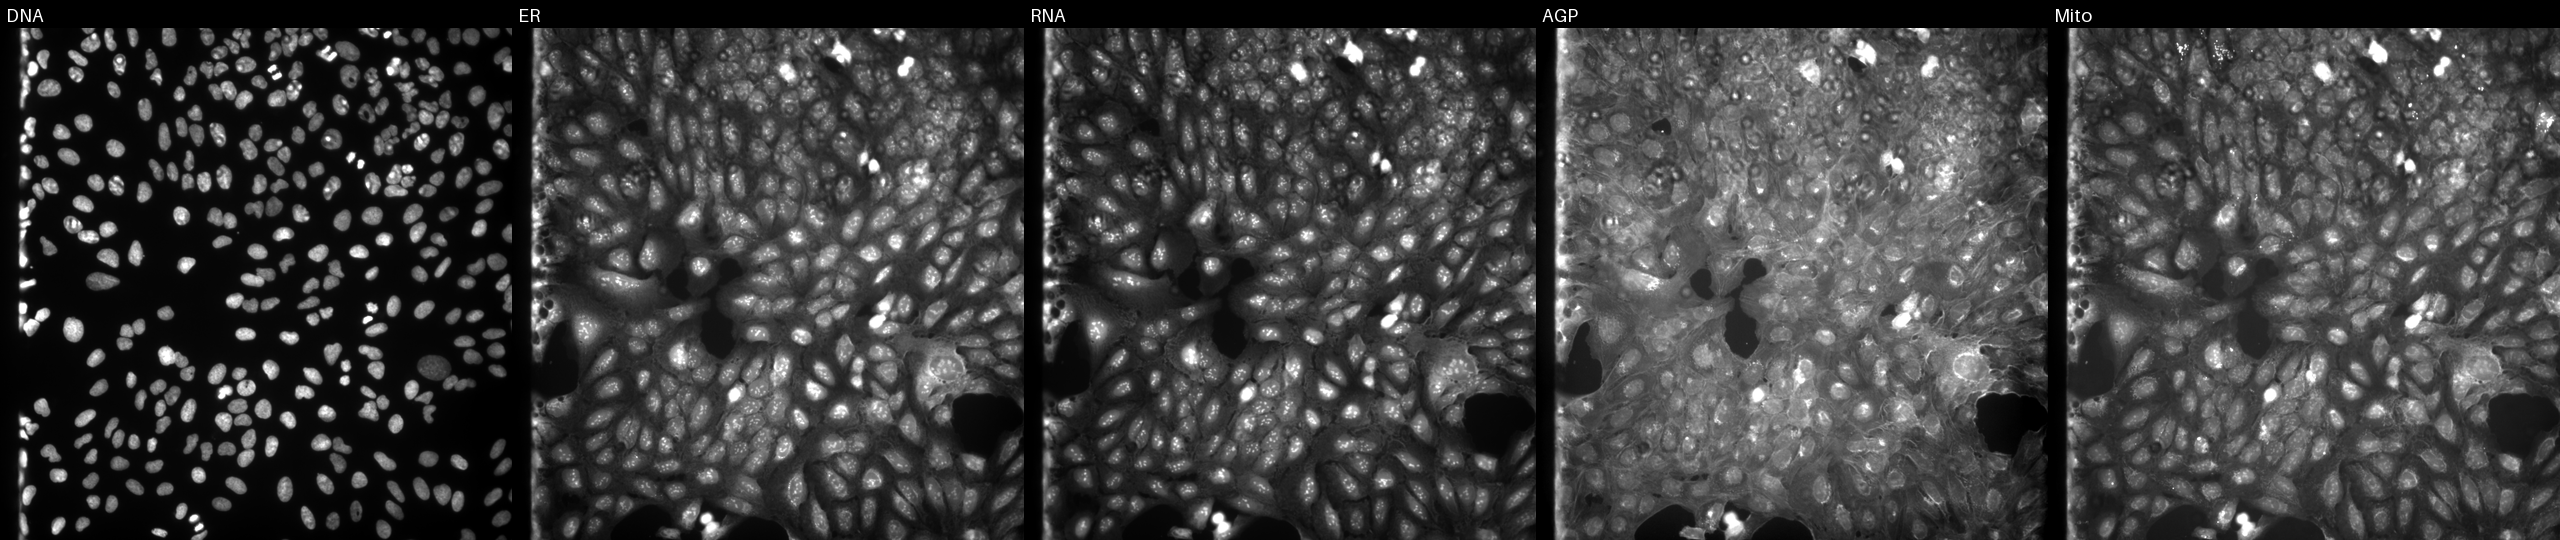
U2OS cells, Cell Painting assay, perturbed with a small-molecule compound (JUMP id JCP2022_042936). Channels (left→right): DNA (nuclei); ER (endoplasmic reticulum); RNA (nucleoli and cytoplasmic RNA); AGP (actin cytoskeleton, Golgi, and plasma membrane); Mito (mitochondria). Each panel is percentile-stretched 16-bit fluorescence. Source 9, plate GR00003382, well B14.